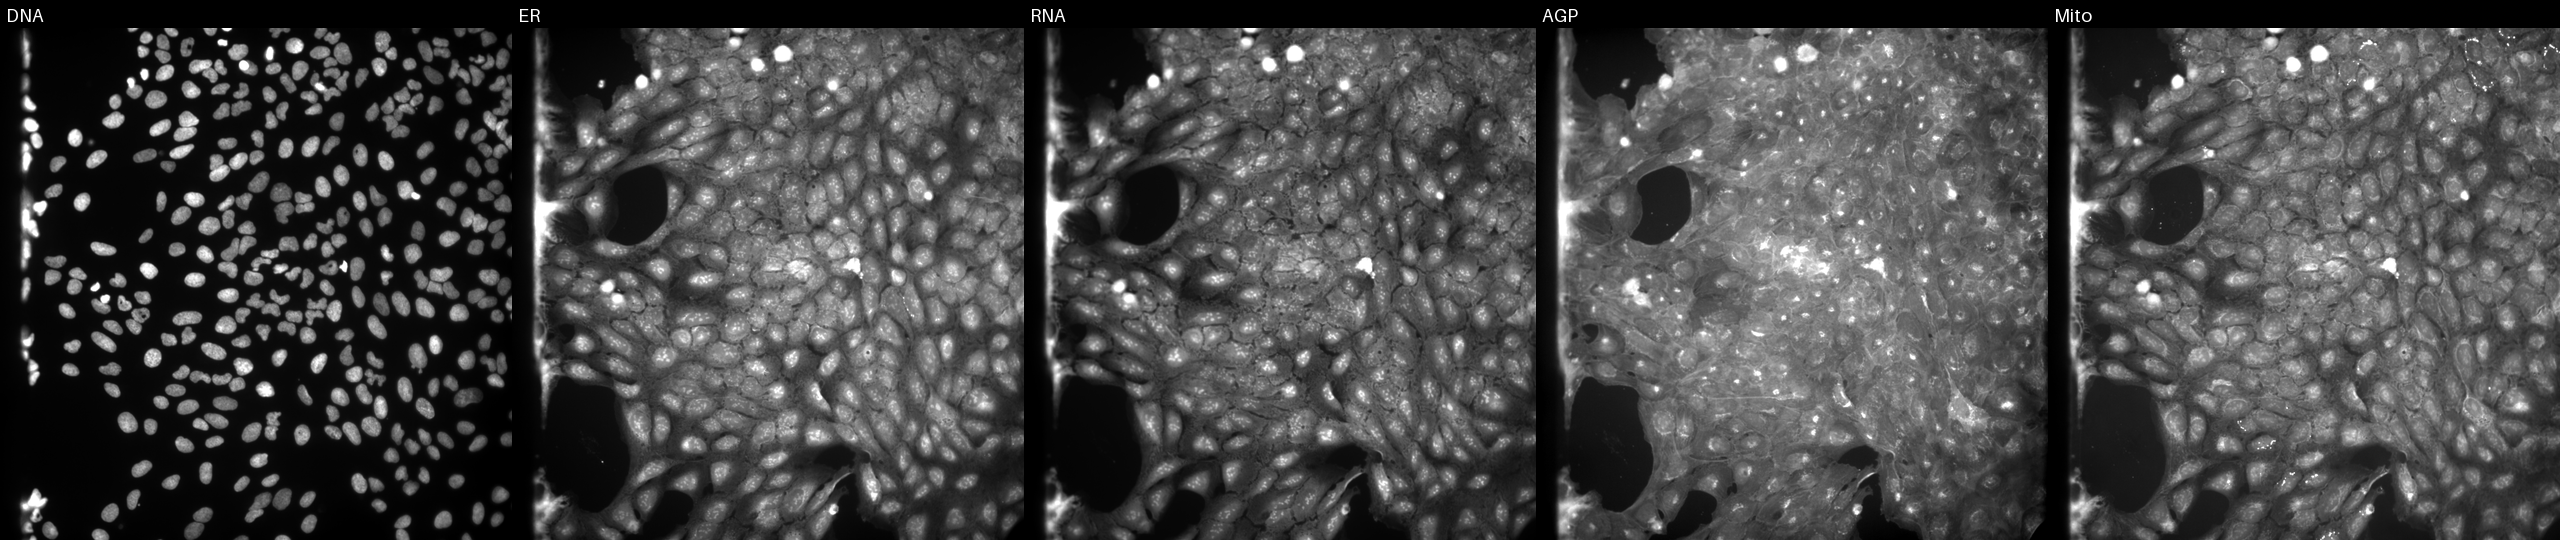
High-content fluorescence microscopy (Cell Painting). Cell line: U2OS. Perturbation: treated with a small-molecule compound (InChIKey PILXLYYBQDOCLY-UHFFFAOYSA-N) (JUMP id JCP2022_068835). Panels show, left to right, DNA (nuclei); ER (endoplasmic reticulum); RNA (nucleoli and cytoplasmic RNA); AGP (actin cytoskeleton, Golgi, and plasma membrane); Mito (mitochondria). Source 9, plate GR00003381, well E07.